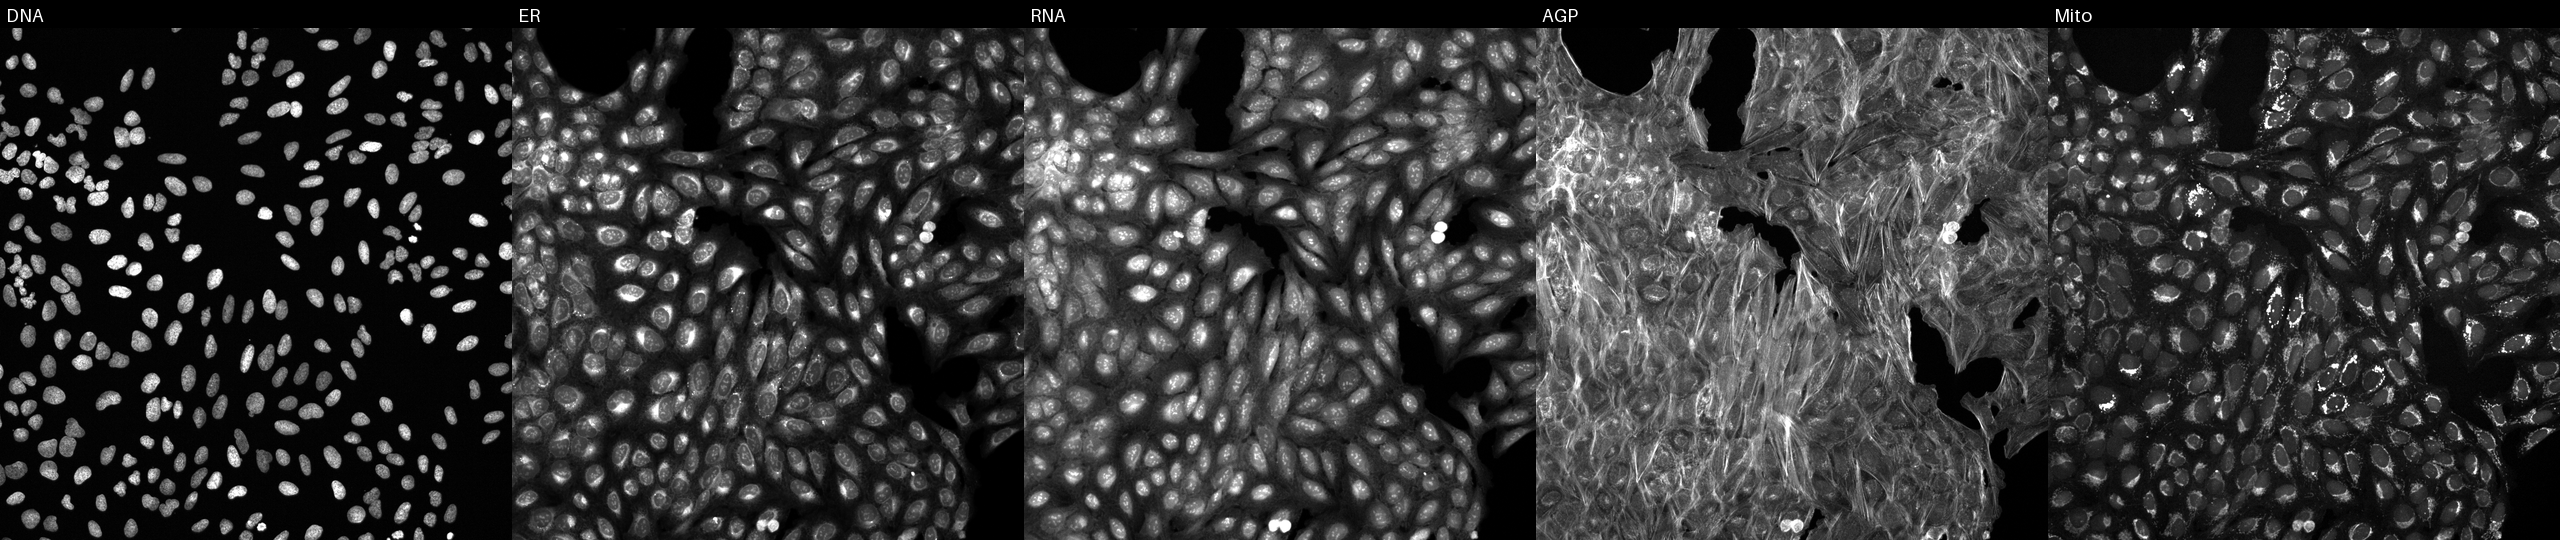
The five panels, left to right, show Hoechst 33342, concanavalin A, SYTO 14, phalloidin and WGA, MitoTracker. U2OS osteosarcoma cells perturbed with a small-molecule compound (InChIKey VTFVOXWDODQKRD-UHFFFAOYSA-N). Cell Painting assay, JUMP-CP dataset.